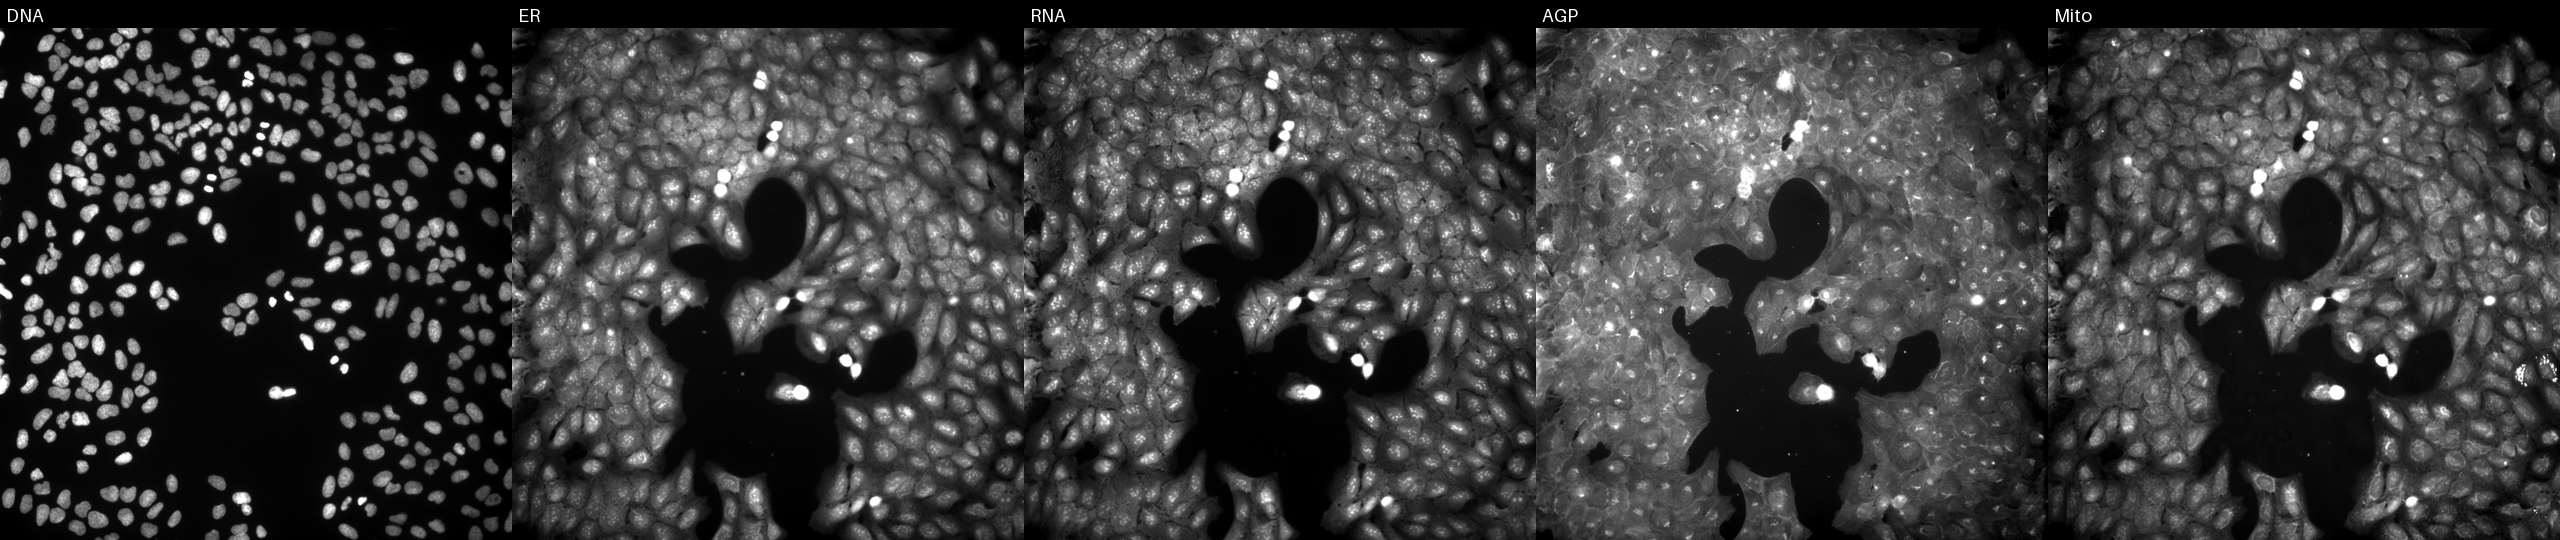
This image strip shows the five Cell Painting channels for a single field of U2OS cells perturbed with a small-molecule compound (InChIKey SAUYEUZHDZKNKX-UHFFFAOYSA-N) [SMILES: Cc1ccc(-c2nn(-c3ccccc3)cc2CO)cc1]. The five panels, left to right, show DNA, ER, RNA, AGP, and Mito.